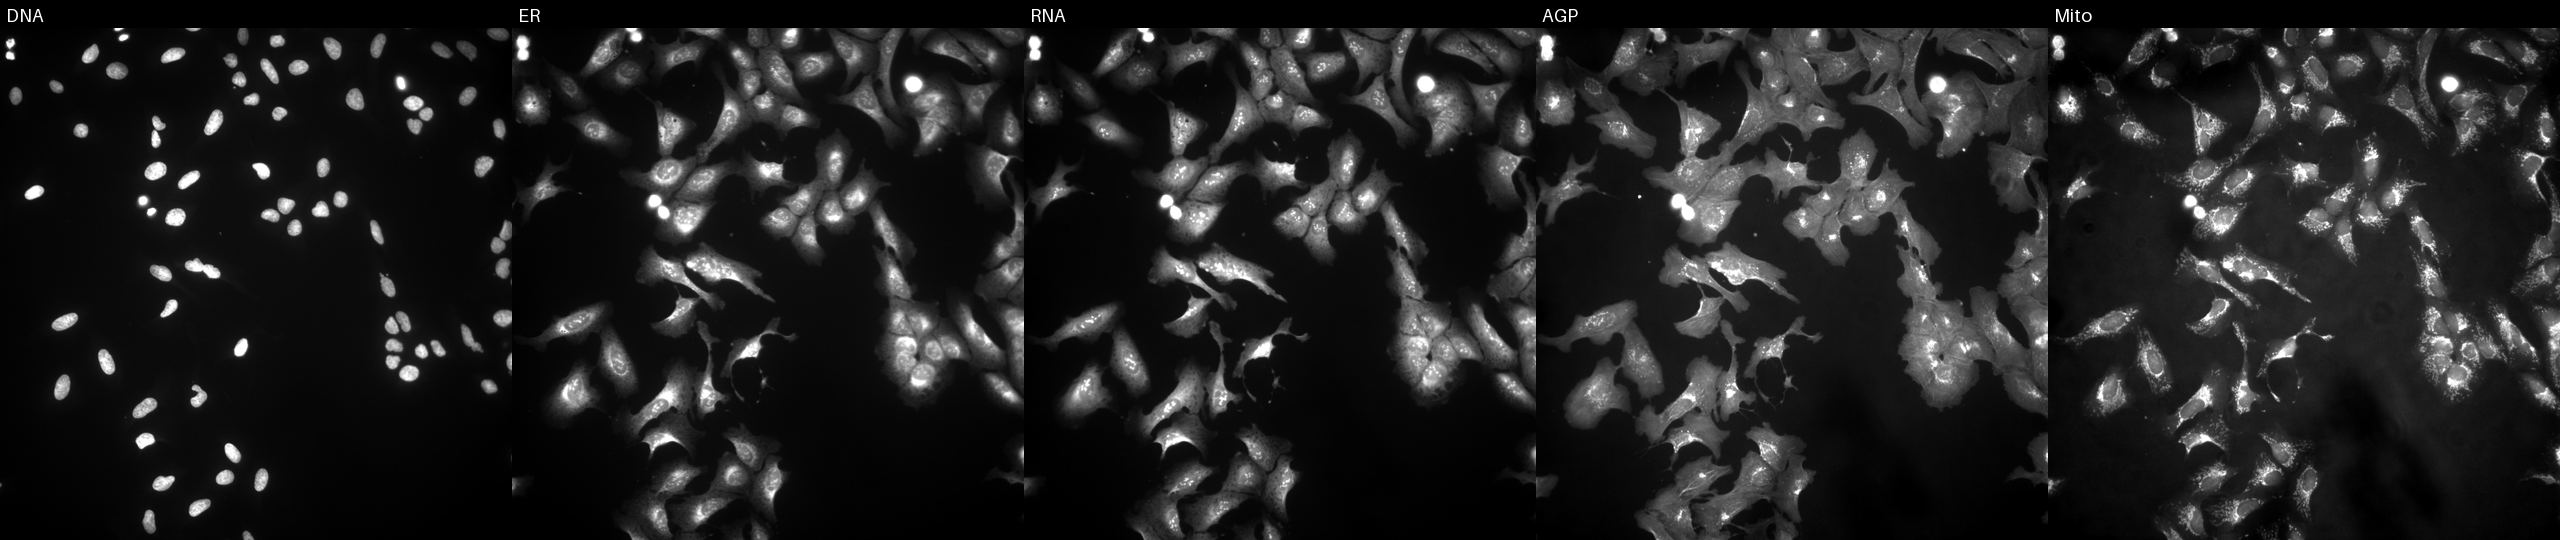
High-content fluorescence microscopy (Cell Painting). Cell line: U2OS. Perturbation: transduced with an ORF construct for KATNAL2 (JUMP id JCP2022_908496). The five panels, left to right, show Hoechst 33342, concanavalin A, SYTO 14, phalloidin and WGA, MitoTracker.